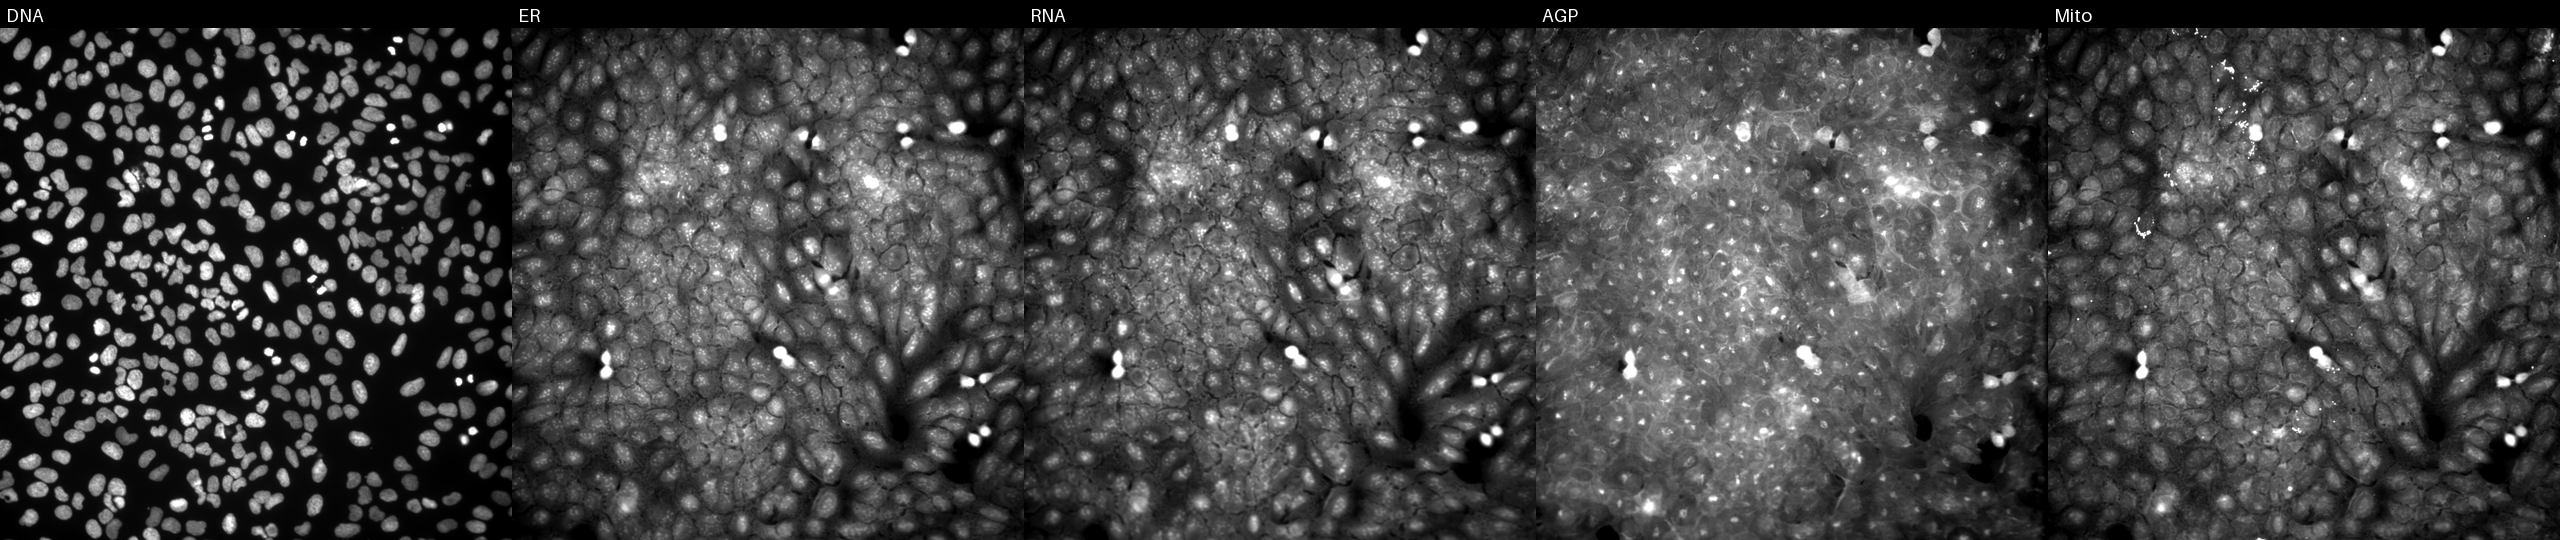
Five-channel Cell Painting image of U2OS cells treated with a small-molecule compound [SMILES: COc1ccc(NC(=O)c2c(N)sc(-c3ccccc3)c2C)cc1]. Channels (left→right): DNA, ER, RNA, AGP, and Mito. Source 9, plate GR00003382, well T28.